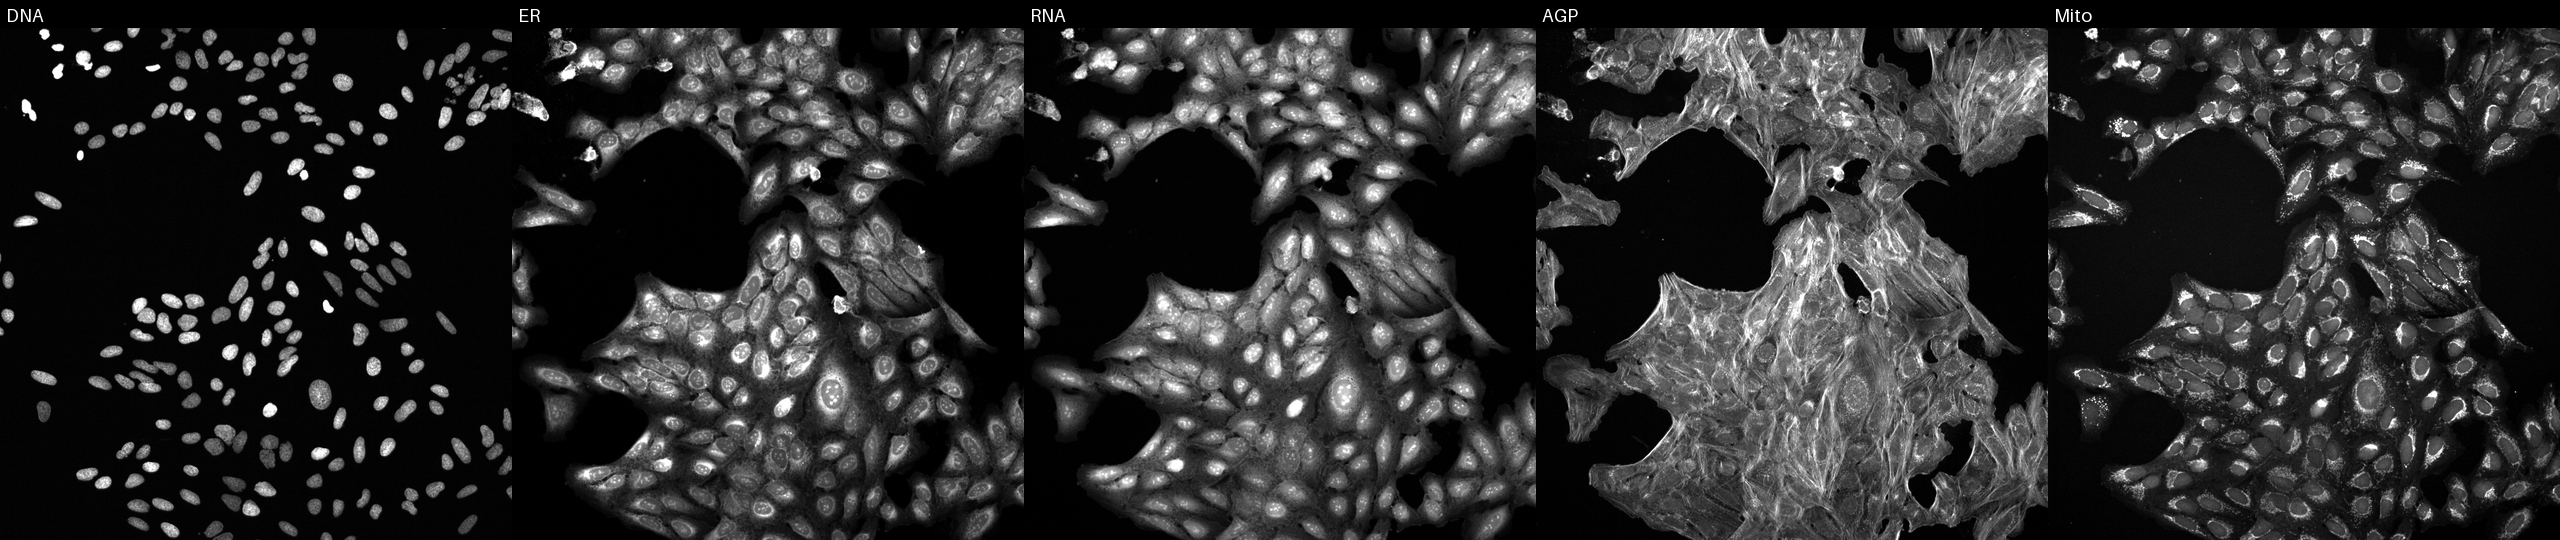
High-content fluorescence microscopy (Cell Painting). Cell line: U2OS. Perturbation: perturbed with a small-molecule compound [SMILES: NC(=O)N1CCC(CC(=O)N2CCC(C3c4ncc(Br)cc4CCc4cc(Cl)cc(Br)c43)CC2)CC1] (JUMP id JCP2022_015955). From left to right: DNA (nuclei); ER (endoplasmic reticulum); RNA (nucleoli and cytoplasmic RNA); AGP (actin cytoskeleton, Golgi, and plasma membrane); Mito (mitochondria).